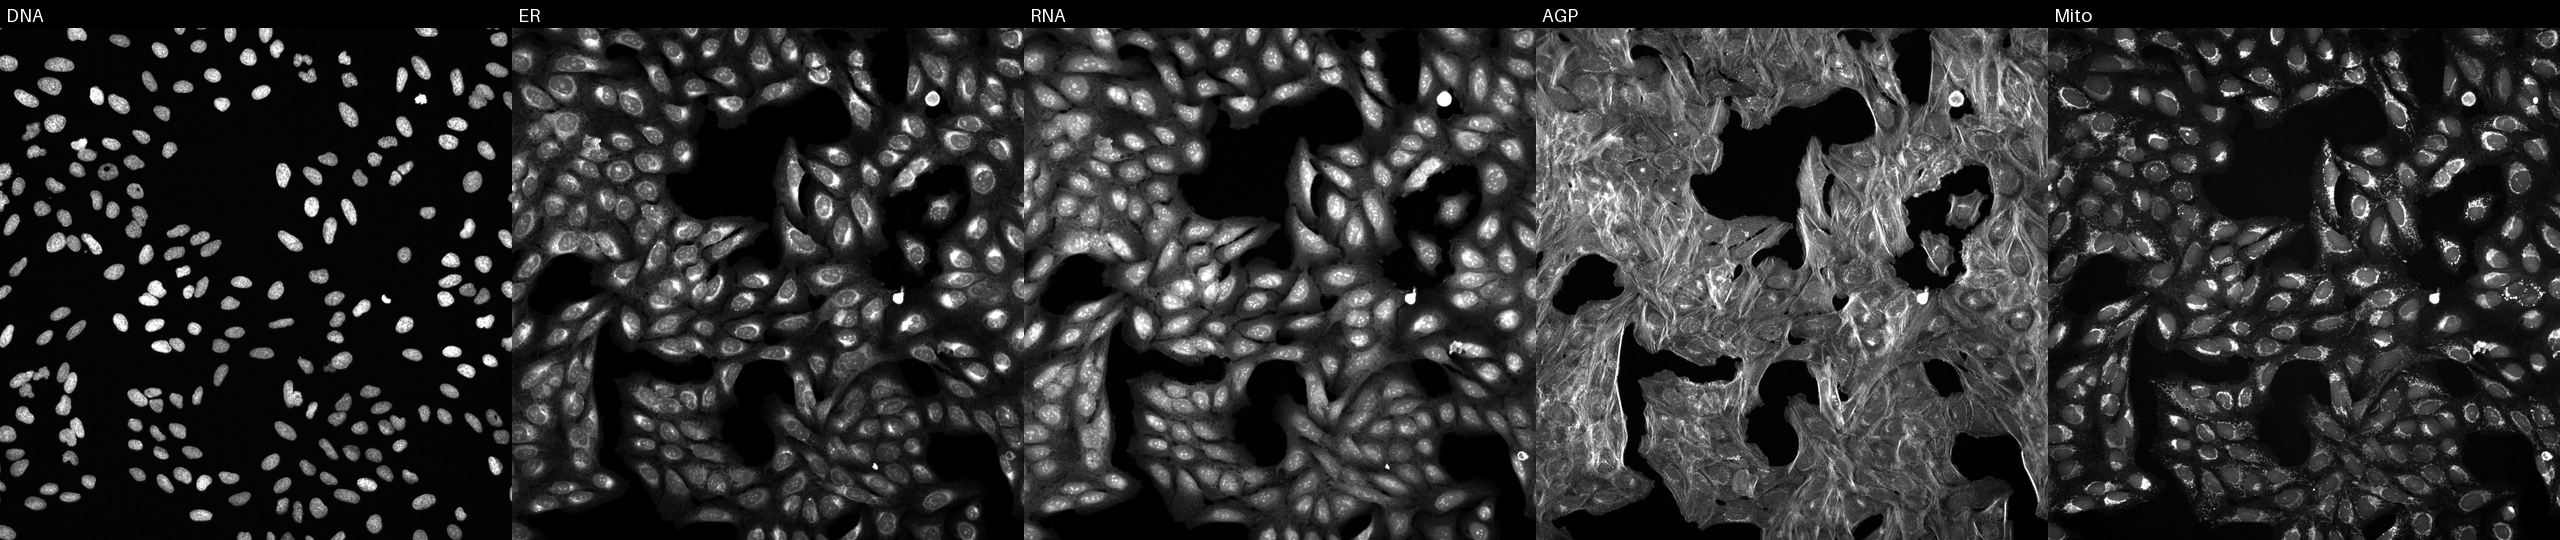
Five-channel Cell Painting image of U2OS cells perturbed with a small-molecule compound (InChIKey YQEHWVQMCBBZOY-UHFFFAOYSA-N) [SMILES: CC(=O)Nc1ccc(S(=O)(=O)NCCc2cn3nc(C)c(C)nc3n2)cc1]. Channels (left→right): Hoechst 33342, concanavalin A, SYTO 14, phalloidin and WGA, MitoTracker.